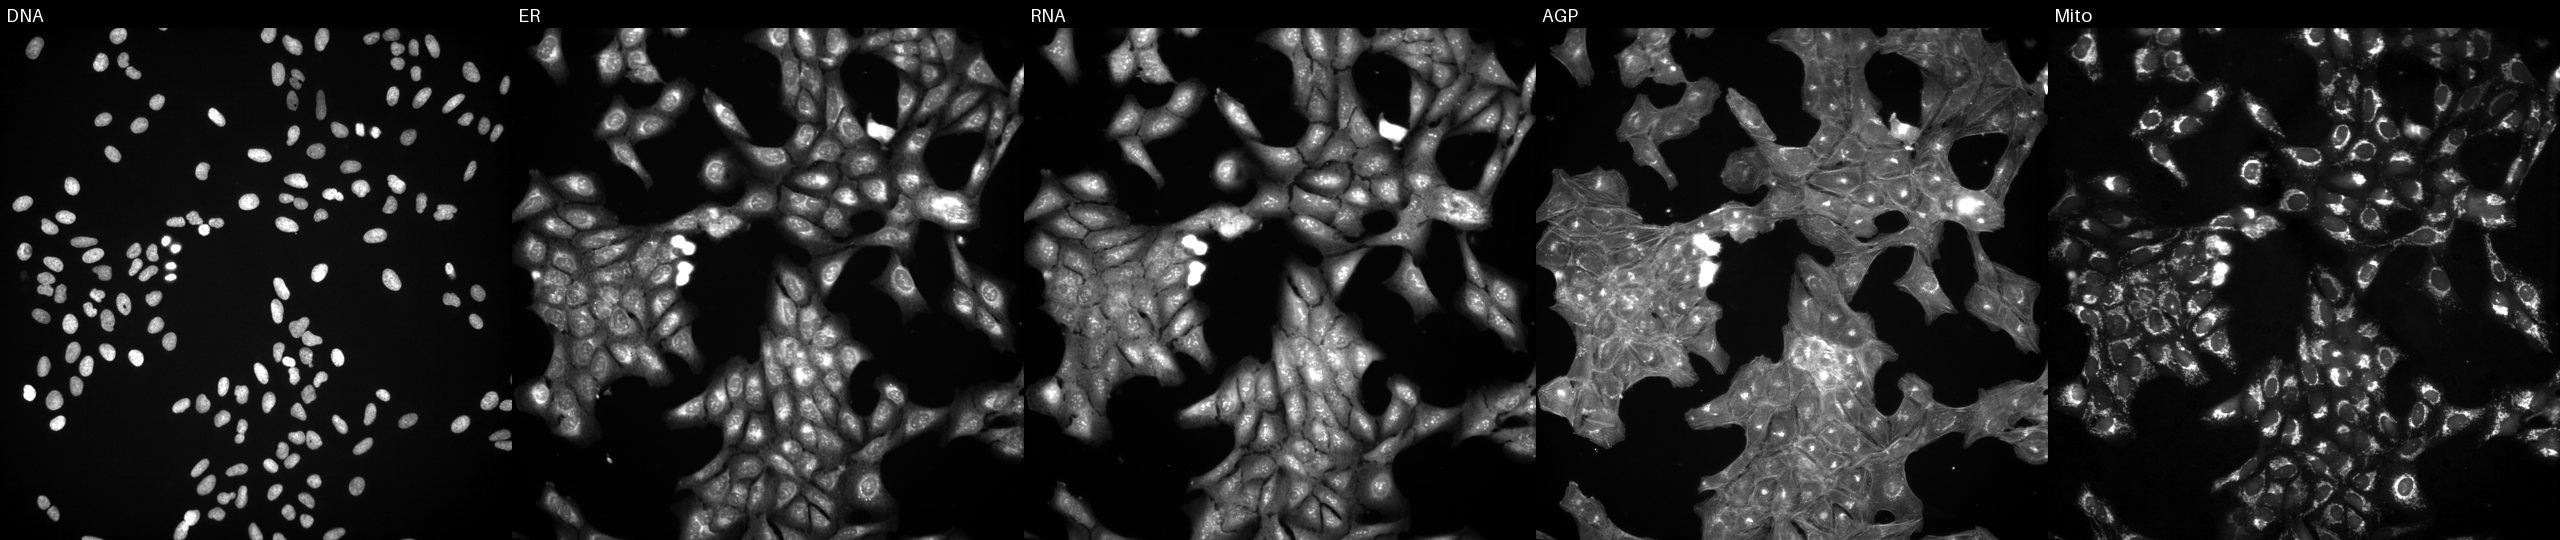
Five-channel Cell Painting image of U2OS cells perturbed with a small-molecule compound. Panels show, left to right, Hoechst 33342, concanavalin A, SYTO 14, phalloidin and WGA, MitoTracker.